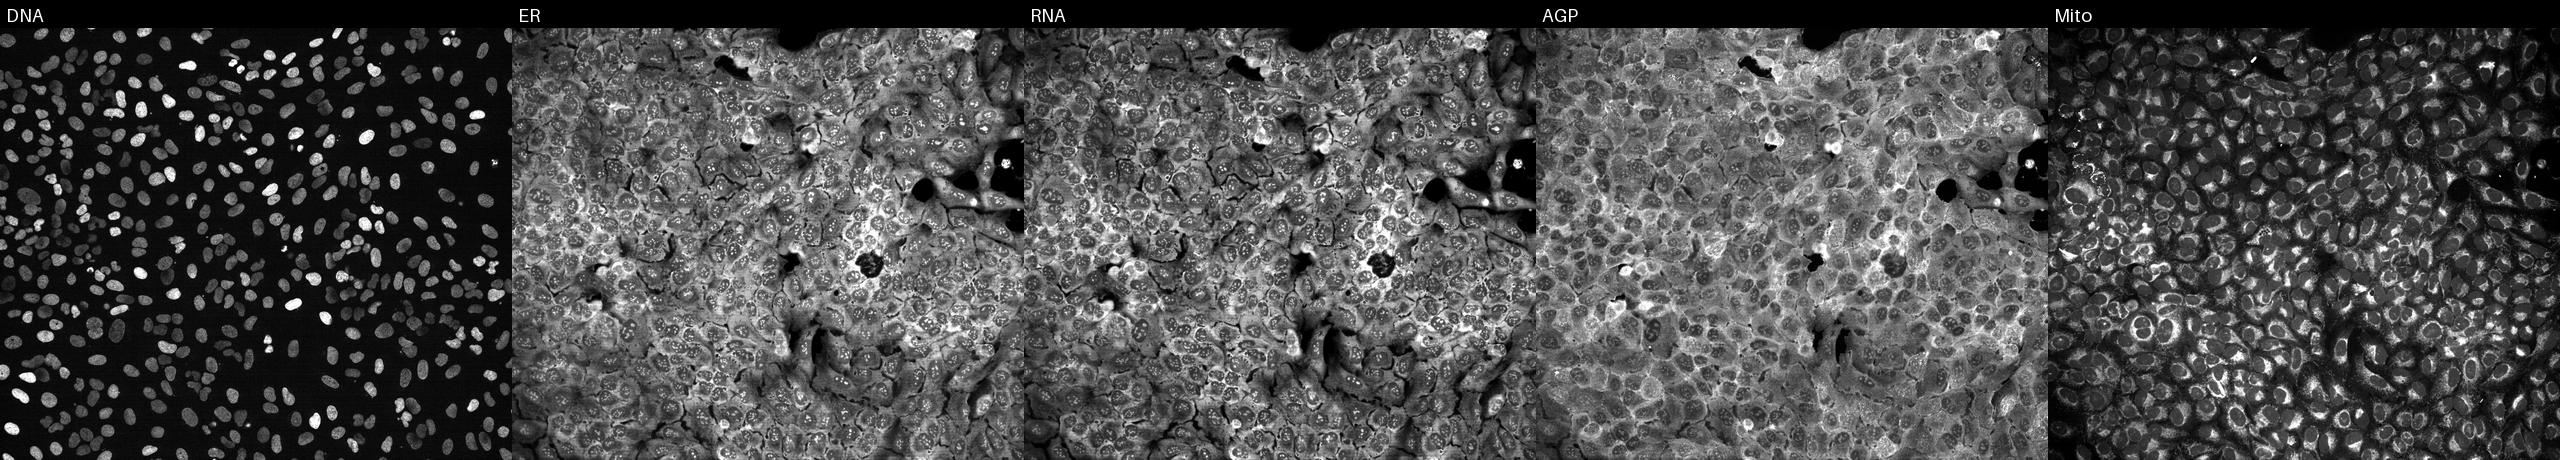
Five-channel Cell Painting image of U2OS cells with SEPT1 knocked out by CRISPR. Panels show, left to right, DNA, ER, RNA, AGP, and Mito. Source 13, plate CP-CC9-R3-01, well C13.